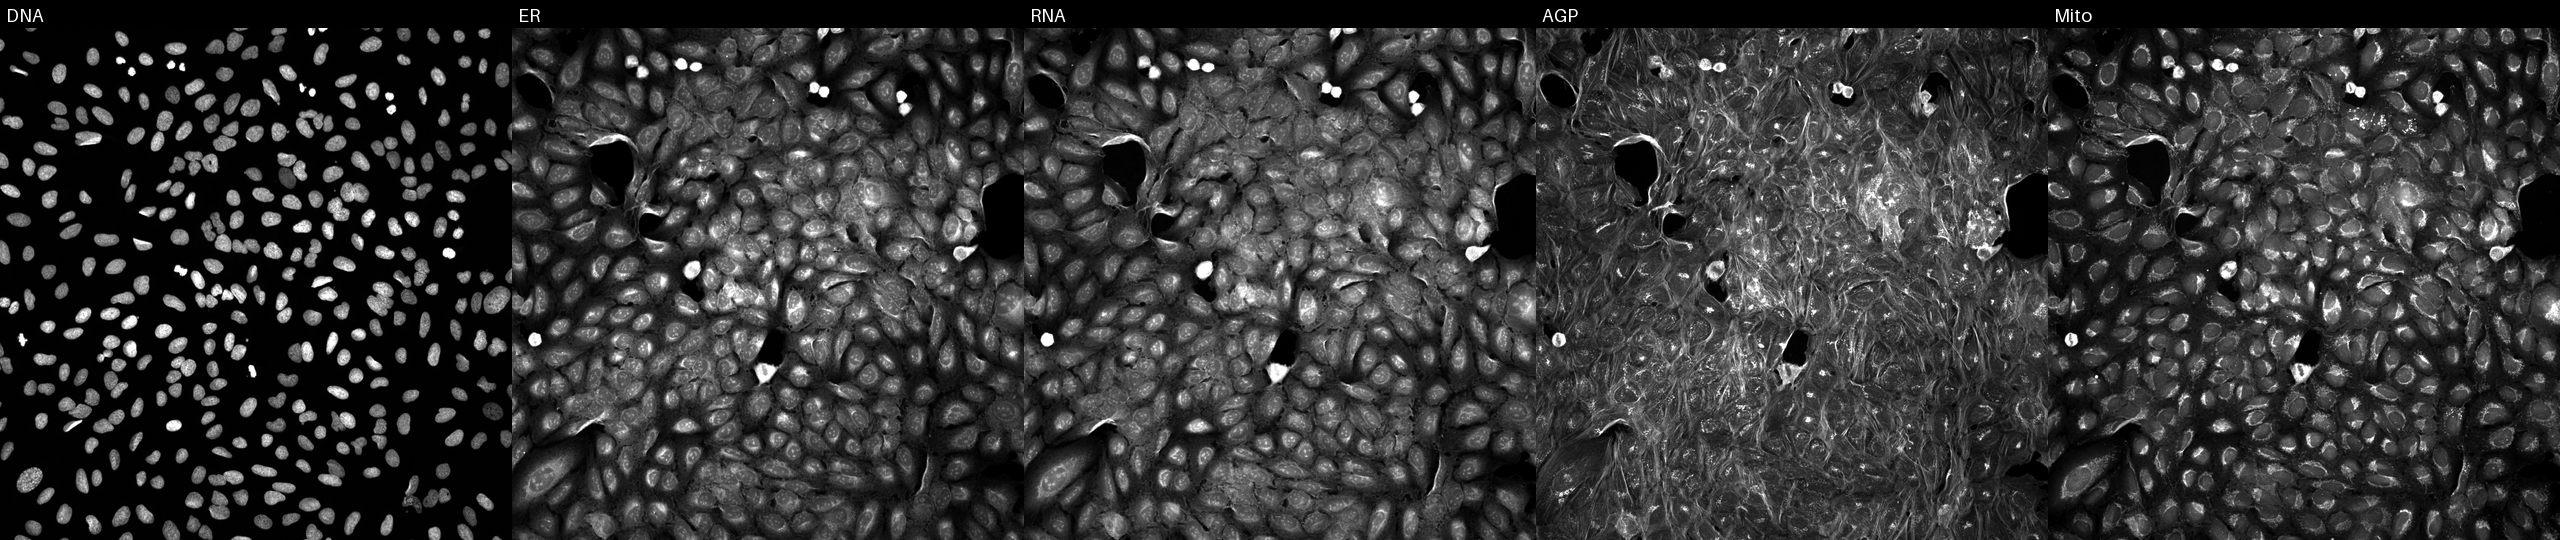
From left to right: DNA, ER, RNA, AGP, and Mito. U2OS osteosarcoma cells exposed to DMSO alone as a negative control. Cell Painting assay, JUMP-CP dataset. Source 5, plate ACPJUM032, well M21.